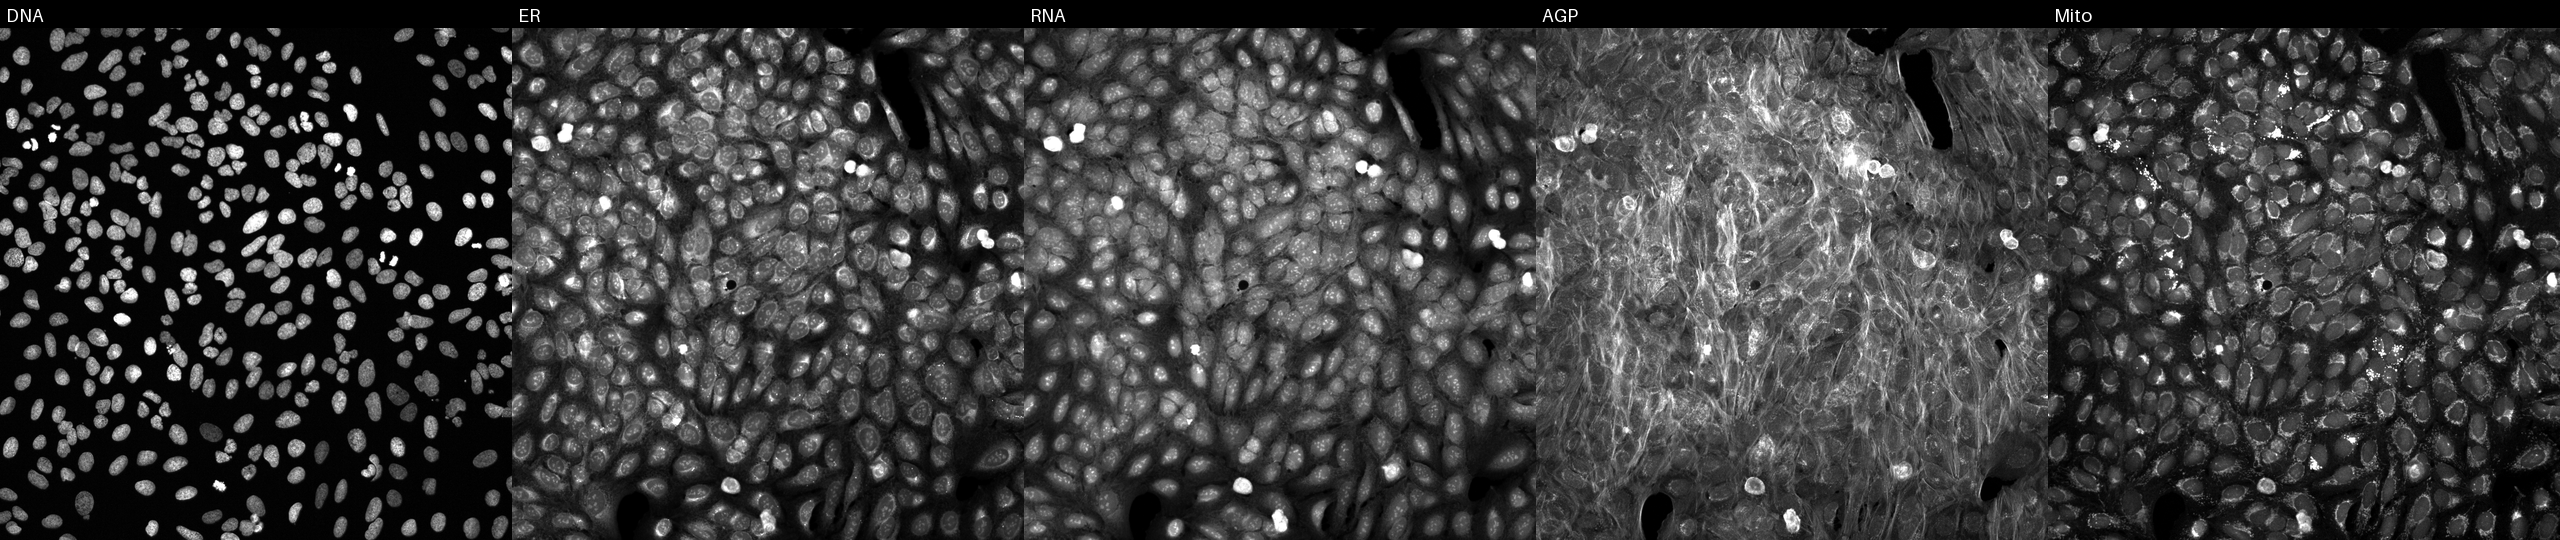
JUMP Cell Painting — TARGET2 plate. U2OS cells exposed to a small-molecule compound (InChIKey PWKSKIMOESPYIA-UHFFFAOYSA-N) (JUMP id JCP2022_071429). Panels show, left to right, DNA (nuclei); ER (endoplasmic reticulum); RNA (nucleoli and cytoplasmic RNA); AGP (actin cytoskeleton, Golgi, and plasma membrane); Mito (mitochondria). Source 6, plate 110000294901, well A10.